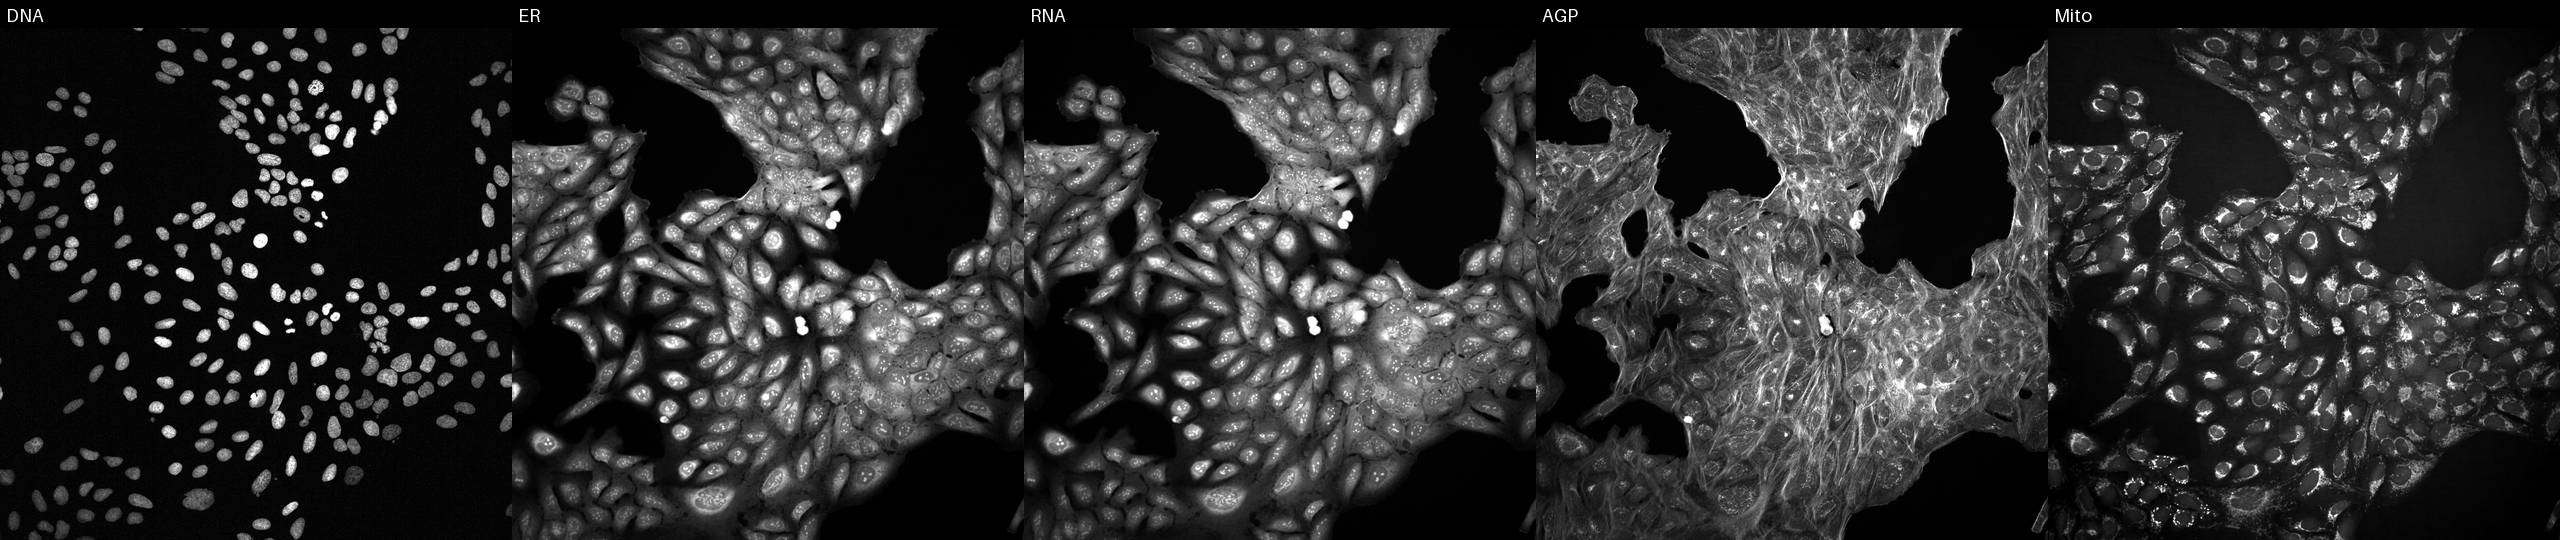
U2OS cells, Cell Painting assay, perturbed with a small-molecule compound (InChIKey FNYLWPVRPXGIIP-UHFFFAOYSA-N). From left to right: DNA (nuclei); ER (endoplasmic reticulum); RNA (nucleoli and cytoplasmic RNA); AGP (actin cytoskeleton, Golgi, and plasma membrane); Mito (mitochondria). Each panel is percentile-stretched 16-bit fluorescence. Source 2, plate 1053600674, well F01.